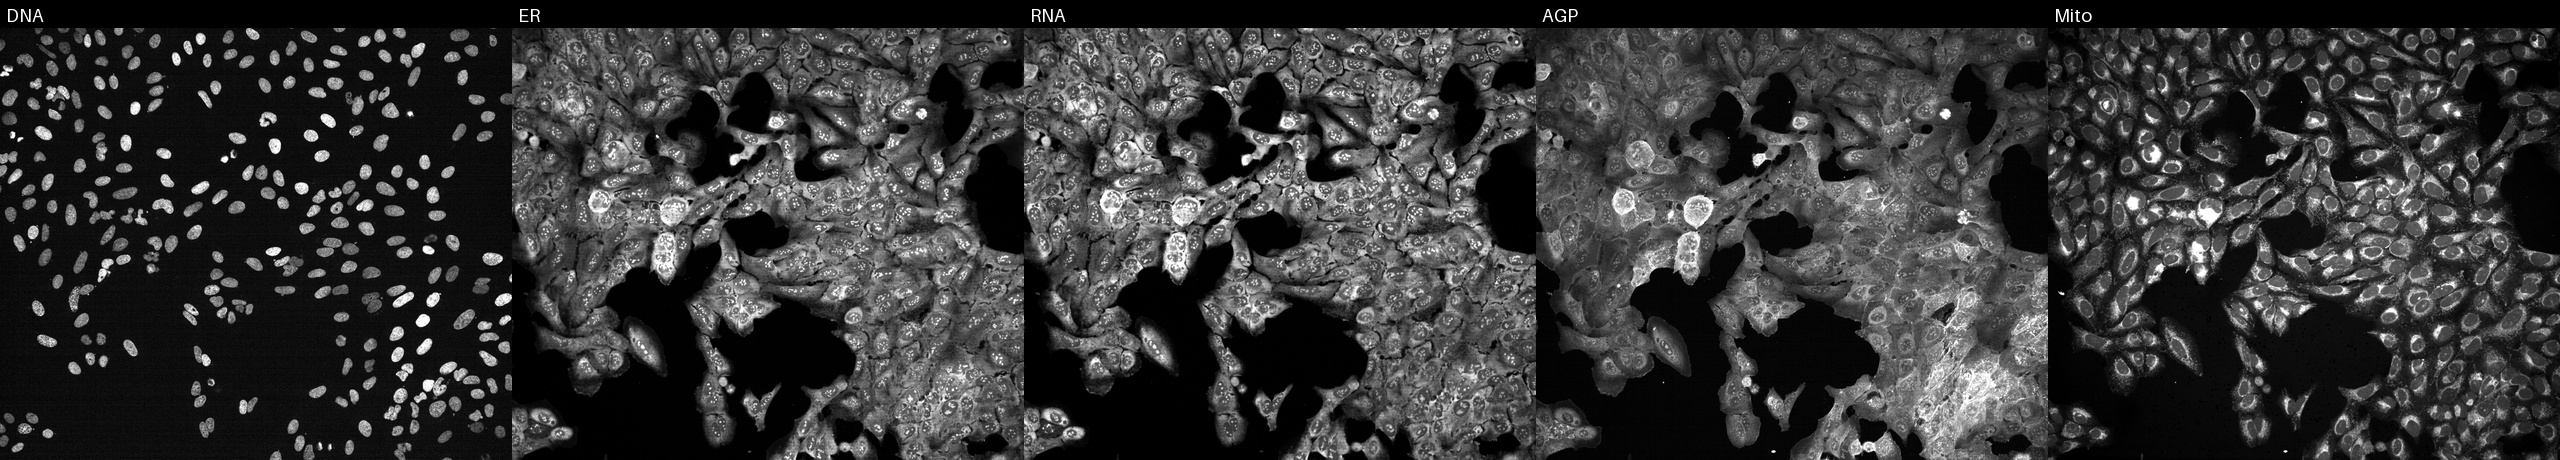
Five-channel Cell Painting image of U2OS cells following CRISPR knockout of PLPP5 (JUMP id JCP2022_805276). From left to right: Hoechst 33342, concanavalin A, SYTO 14, phalloidin and WGA, MitoTracker. Source 13, plate CP-CC9-R4-03, well A20.